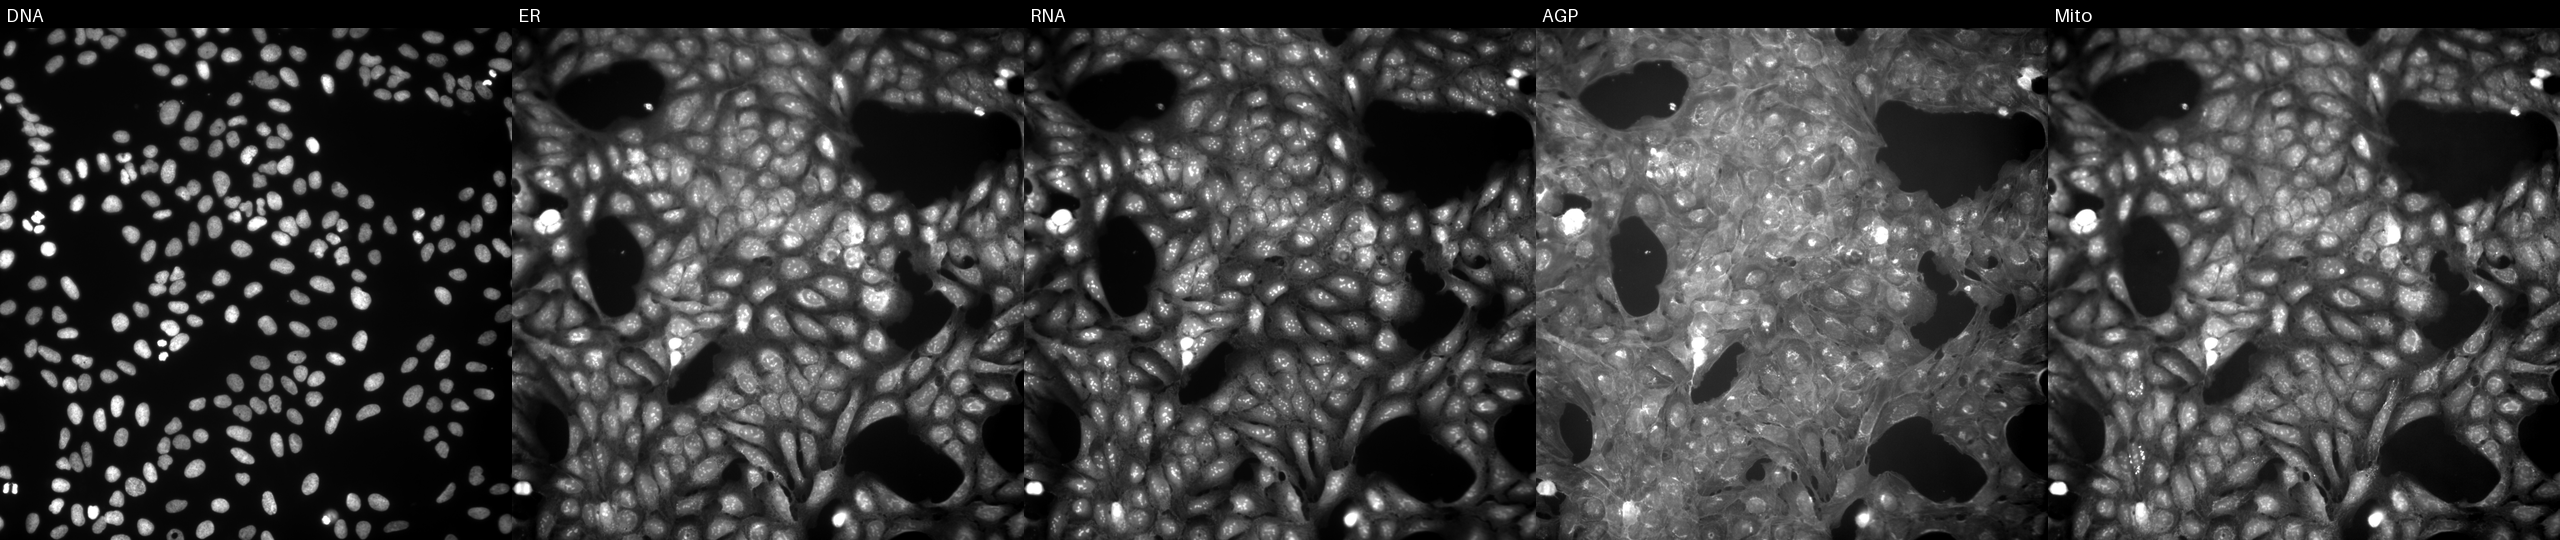
JUMP Cell Painting — COMPOUND plate. U2OS cells treated with a small-molecule compound. The five panels, left to right, show Hoechst 33342, concanavalin A, SYTO 14, phalloidin and WGA, MitoTracker. Source 9, plate GR00003381, well A32.